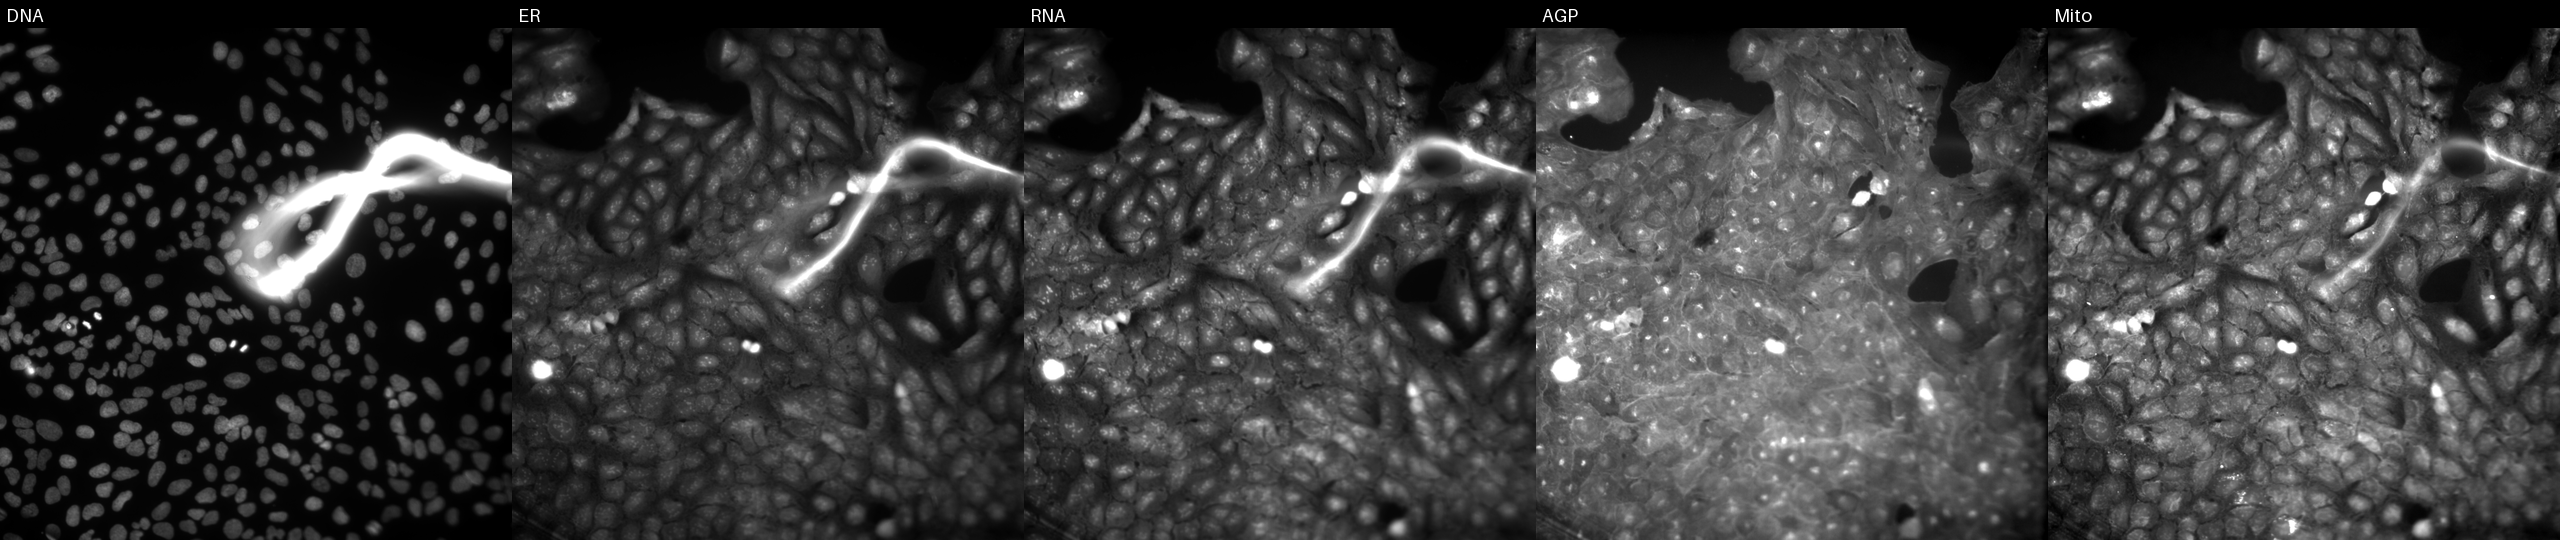
This image strip shows the five Cell Painting channels for a single field of U2OS cells perturbed with a small-molecule compound (InChIKey MAUARNLUDJTUHZ-UHFFFAOYSA-N) (JUMP id JCP2022_052937). Panels show, left to right, DNA, ER, RNA, AGP, and Mito.